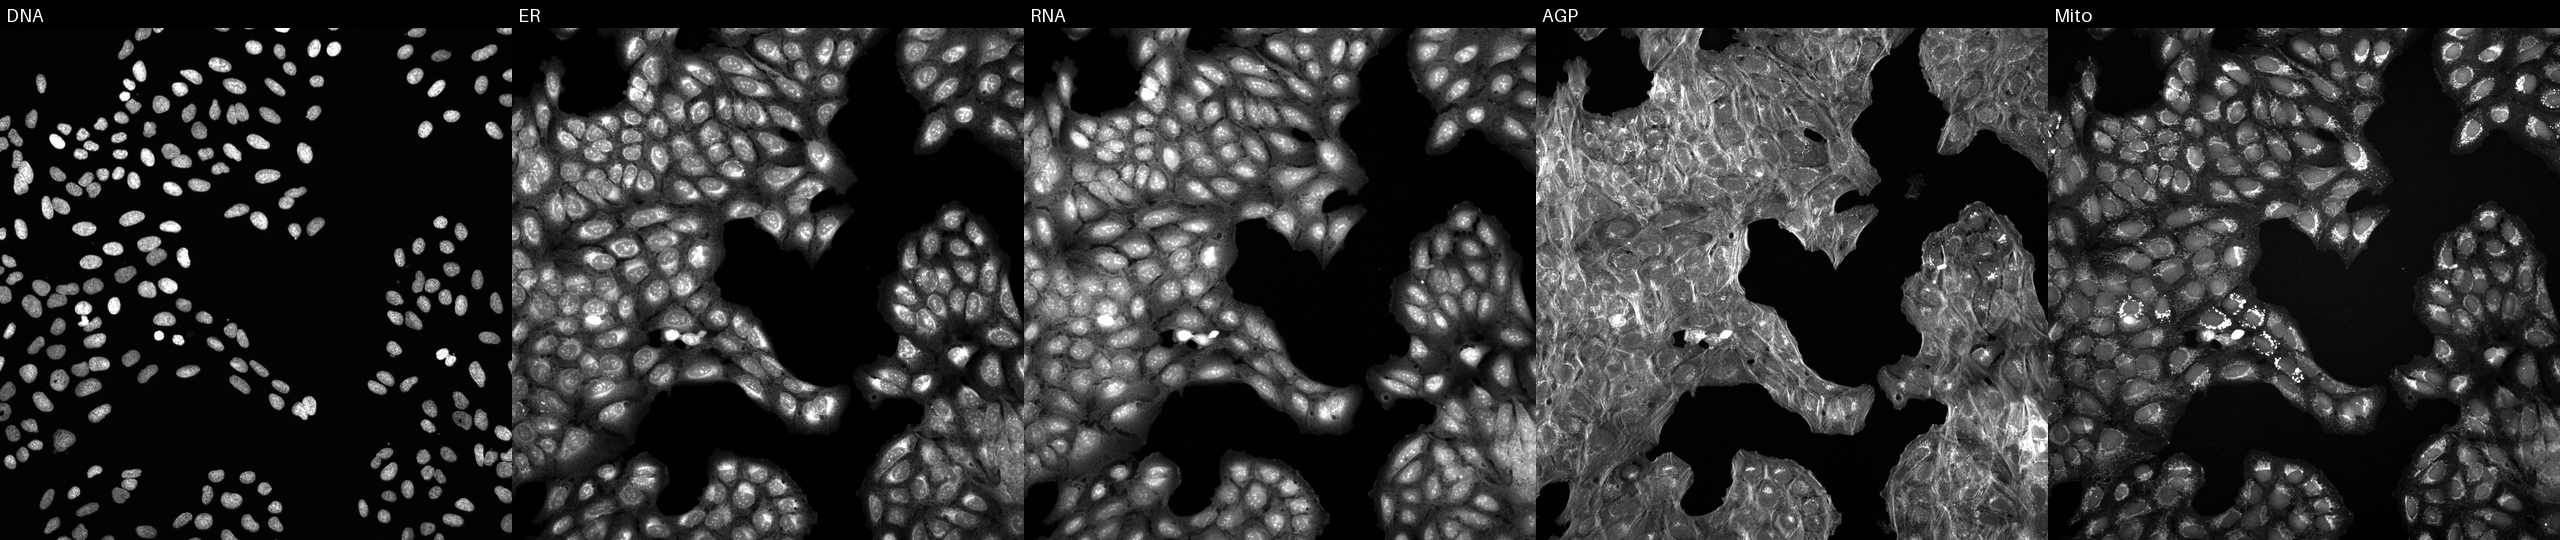
Channels (left→right): Hoechst 33342, concanavalin A, SYTO 14, phalloidin and WGA, MitoTracker. U2OS osteosarcoma cells perturbed with a small-molecule compound. Cell Painting assay, JUMP-CP dataset.